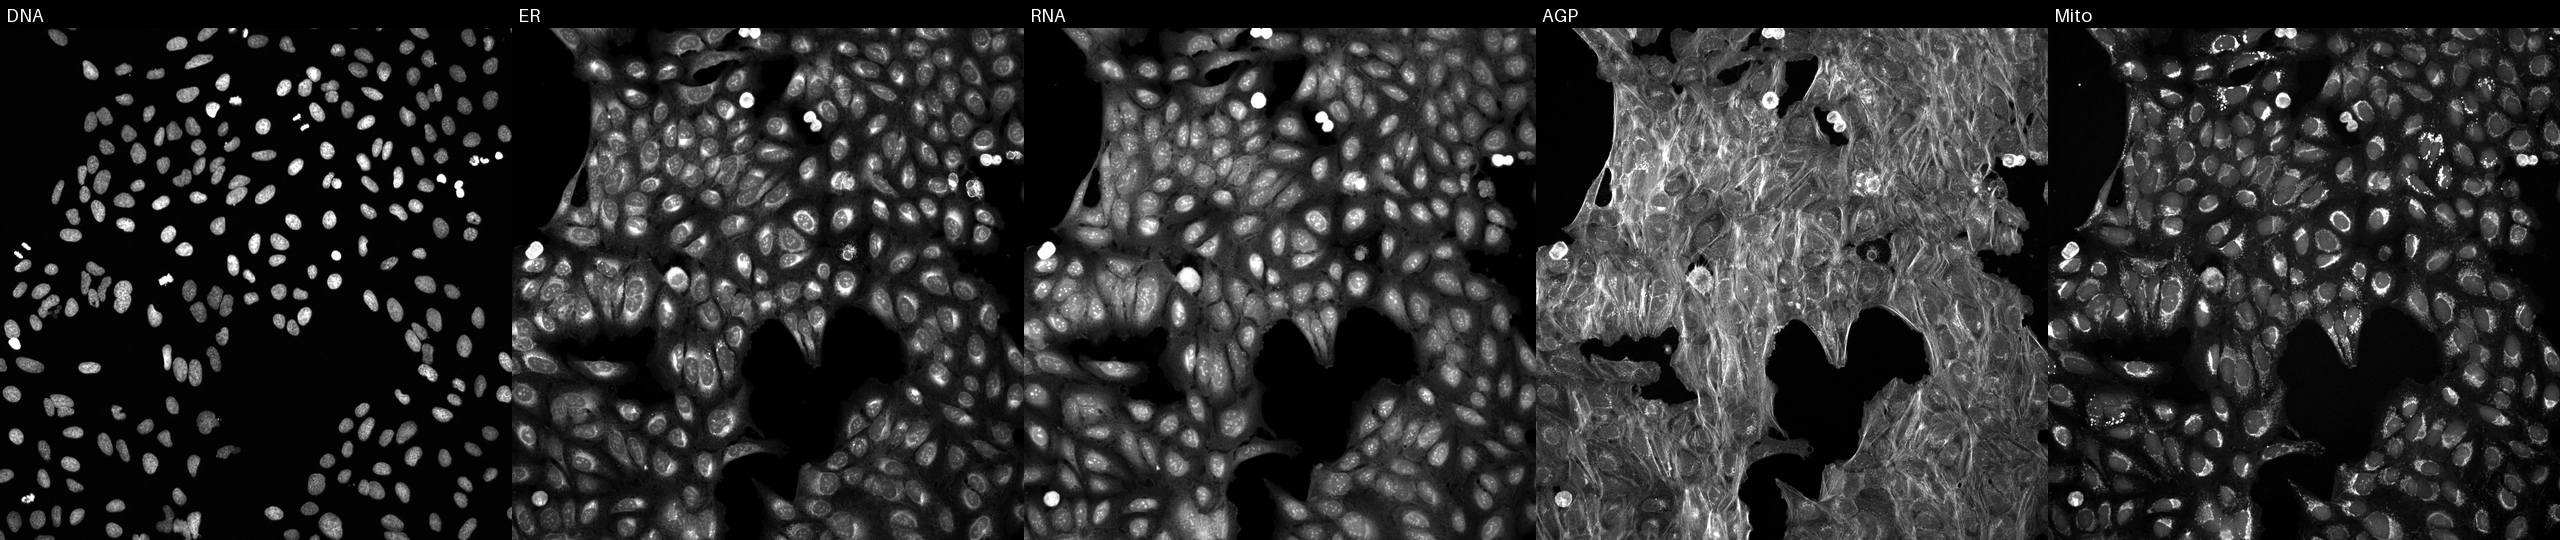
JUMP Cell Painting — TARGET2 plate. U2OS cells perturbed with a small-molecule compound (InChIKey SQMWSBKSHWARHU-UHFFFAOYSA-N). The five panels, left to right, show DNA, ER, RNA, AGP, and Mito. Source 6, plate 110000294901, well E15.